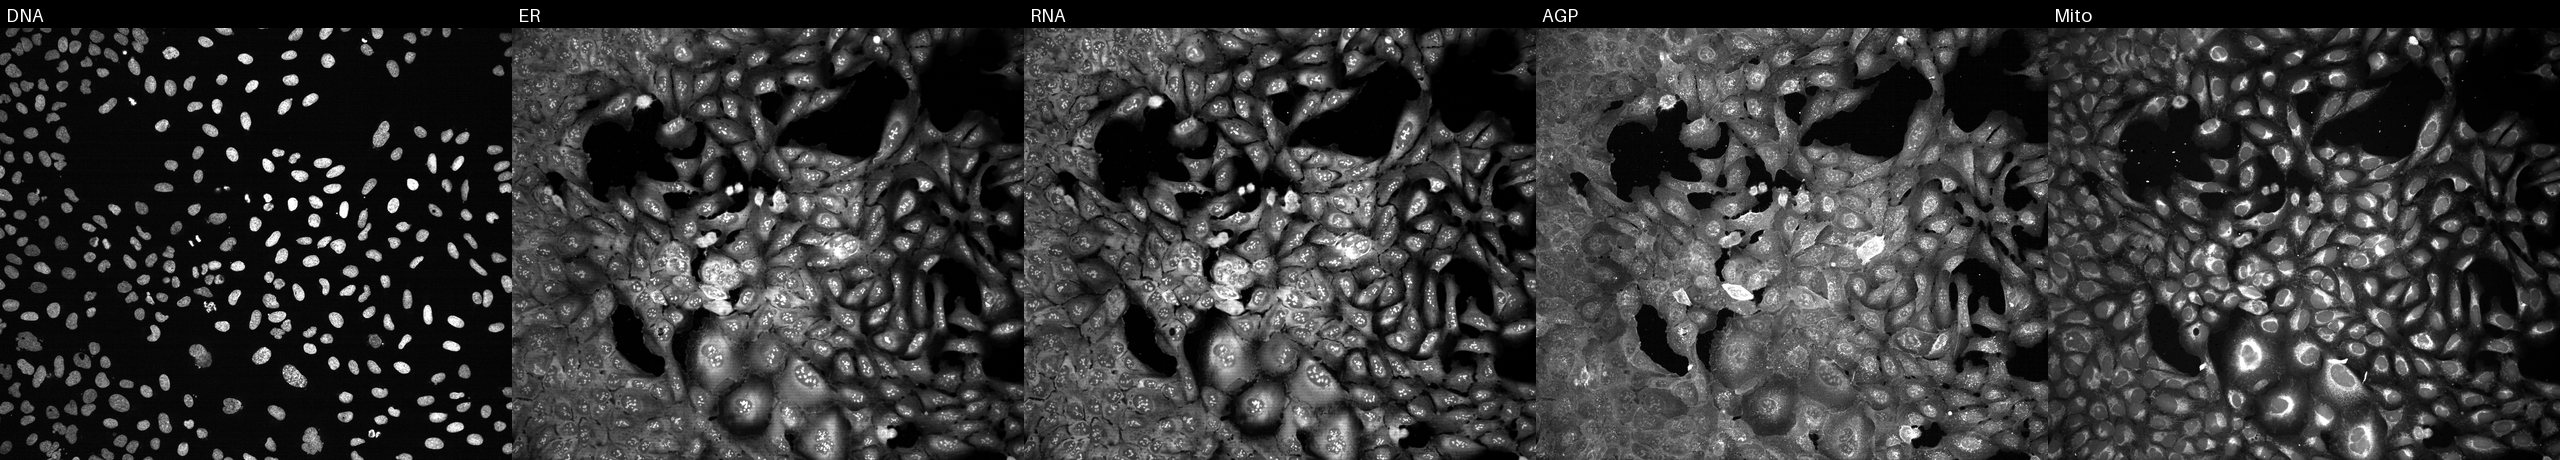
This image strip shows the five Cell Painting channels for a single field of U2OS cells with ABHD14A knocked out by CRISPR (JUMP id JCP2022_800069). The five panels, left to right, show Hoechst 33342, concanavalin A, SYTO 14, phalloidin and WGA, MitoTracker.